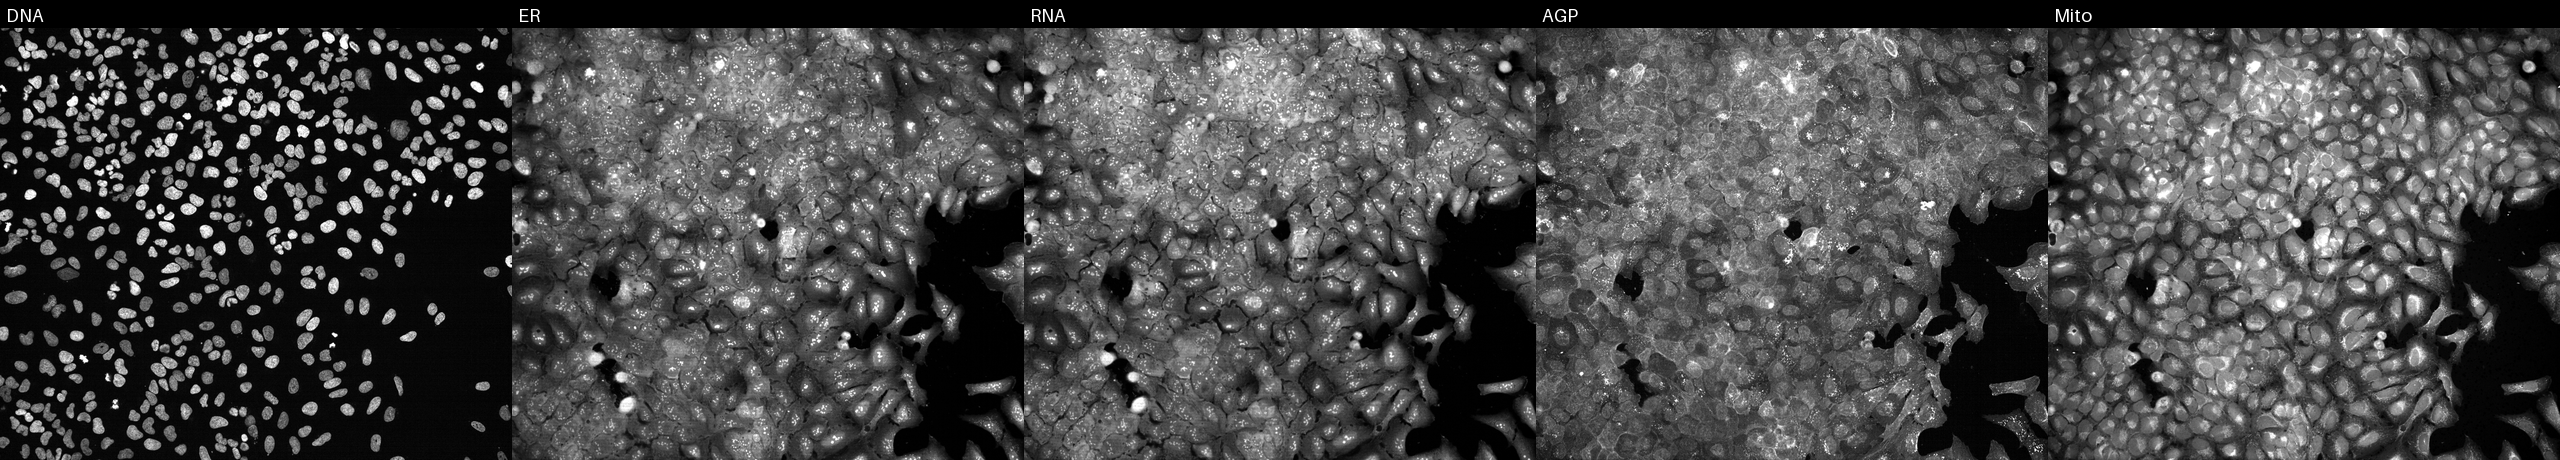
Five-channel Cell Painting image of U2OS cells with CES2 knocked out by CRISPR (JUMP id JCP2022_801264). The five panels, left to right, show DNA (nuclei); ER (endoplasmic reticulum); RNA (nucleoli and cytoplasmic RNA); AGP (actin cytoskeleton, Golgi, and plasma membrane); Mito (mitochondria). Source 13, plate CP-CC9-R1-01, well D10.